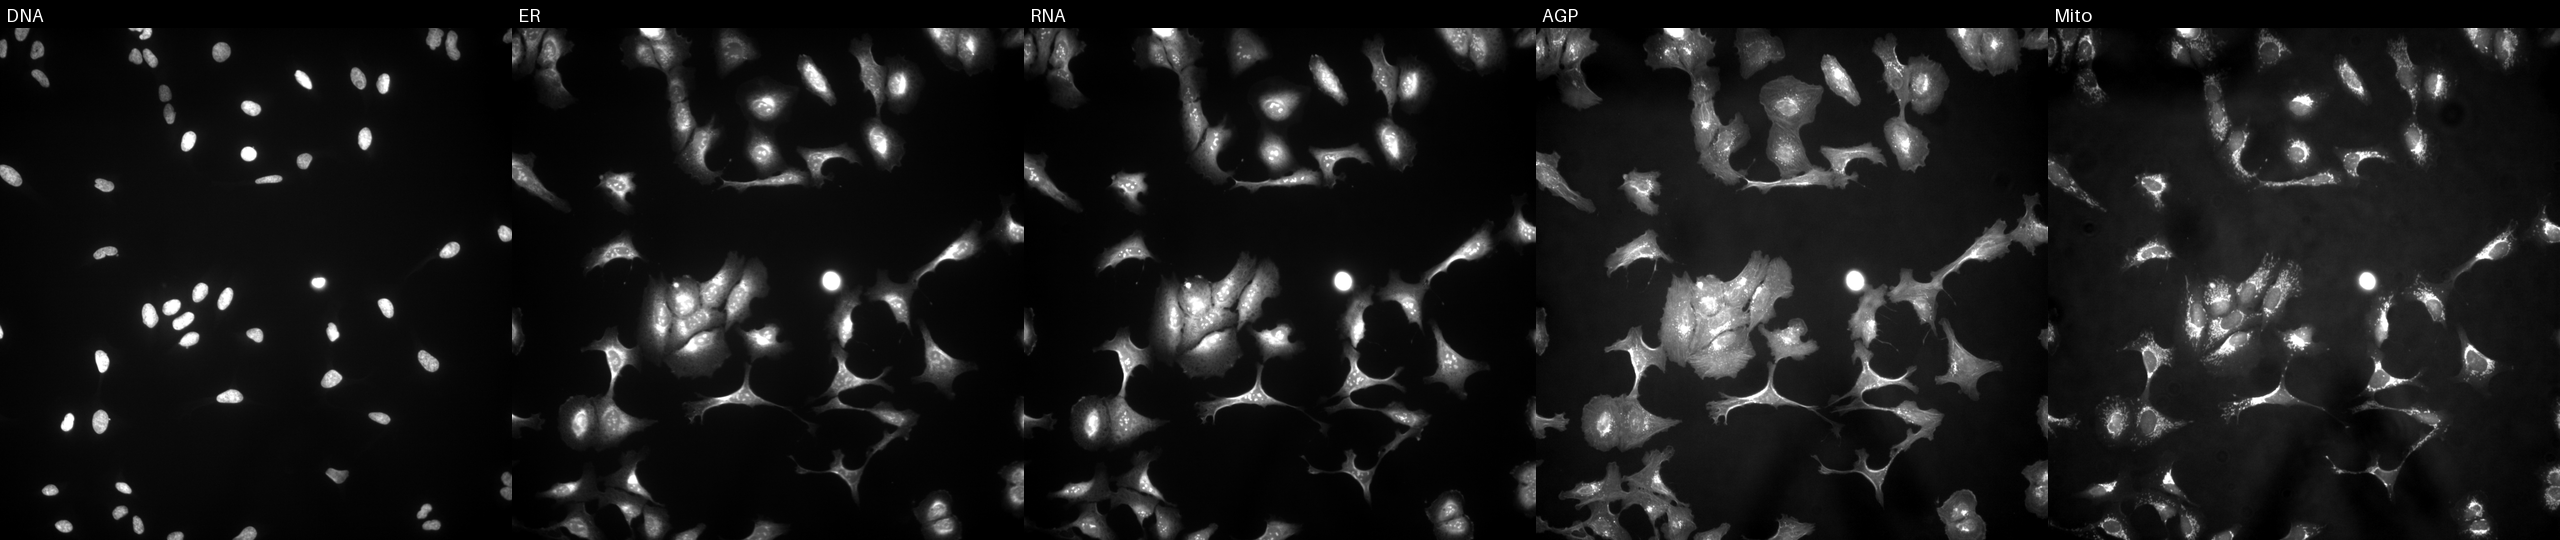
JUMP Cell Painting — ORF plate. U2OS cells with PRR22 overexpressed (ORF) (JUMP id JCP2022_912422). Panels show, left to right, Hoechst 33342, concanavalin A, SYTO 14, phalloidin and WGA, MitoTracker.